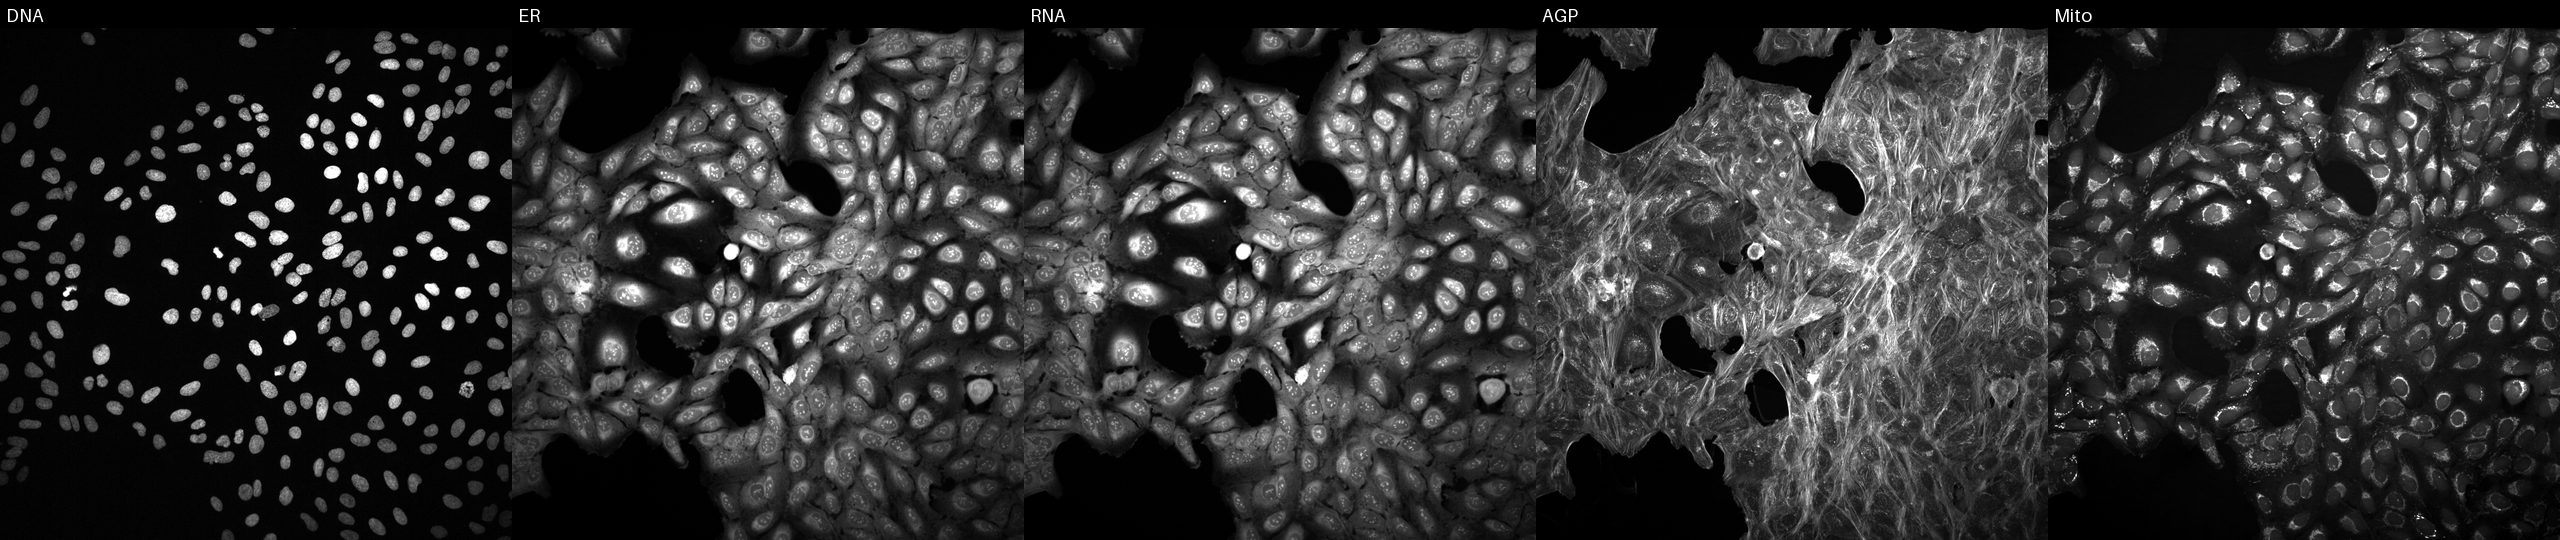
JUMP Cell Painting — TARGET2 plate. U2OS cells treated with a small-molecule compound (InChIKey KJWGEXJCWCYEMI-UHFFFAOYSA-N). The five panels, left to right, show DNA (nuclei); ER (endoplasmic reticulum); RNA (nucleoli and cytoplasmic RNA); AGP (actin cytoskeleton, Golgi, and plasma membrane); Mito (mitochondria).